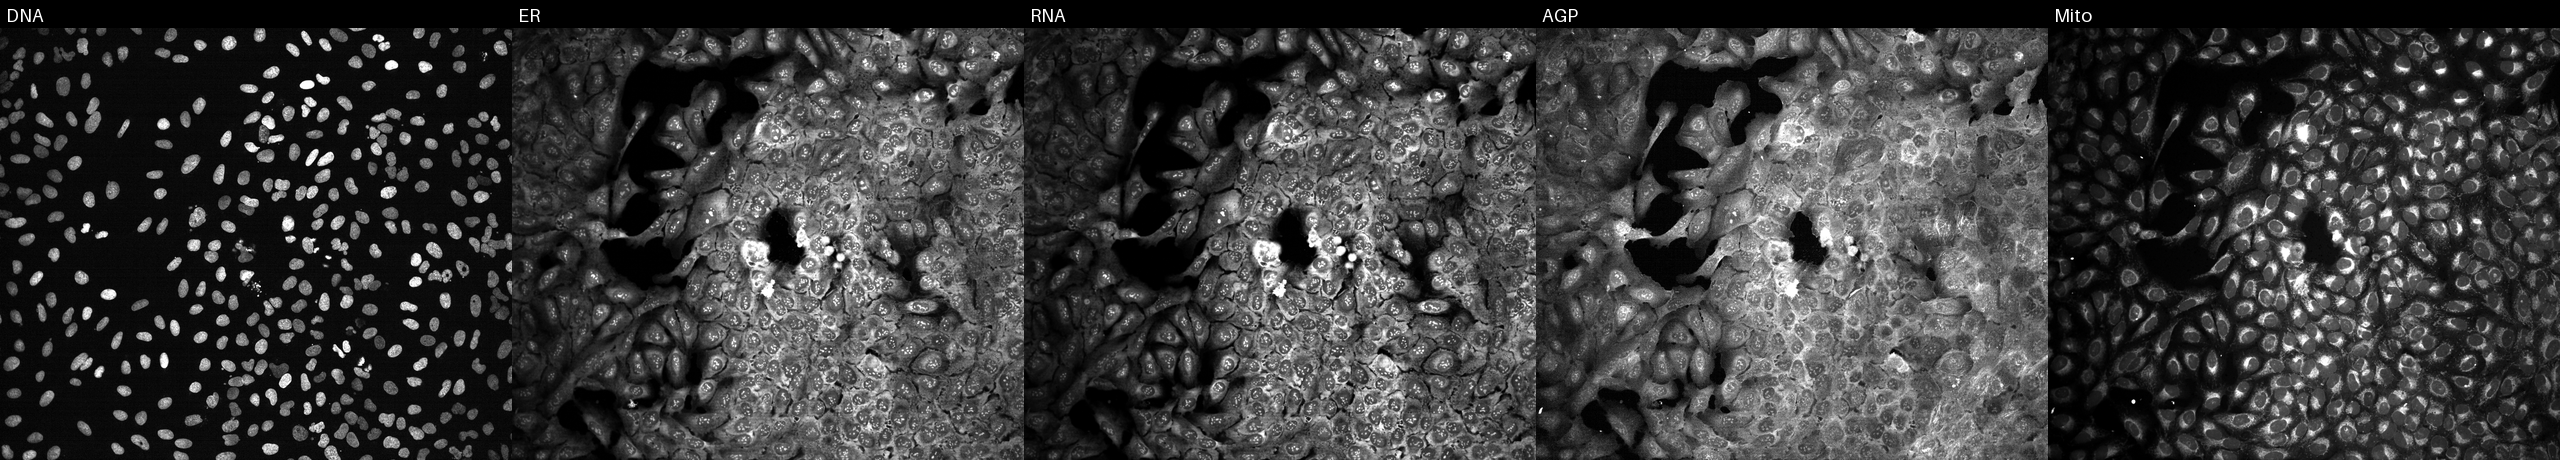
The five panels, left to right, show Hoechst 33342, concanavalin A, SYTO 14, phalloidin and WGA, MitoTracker. U2OS osteosarcoma cells with PLA2G4D knocked out by CRISPR (JUMP id JCP2022_805227). Cell Painting assay, JUMP-CP dataset.